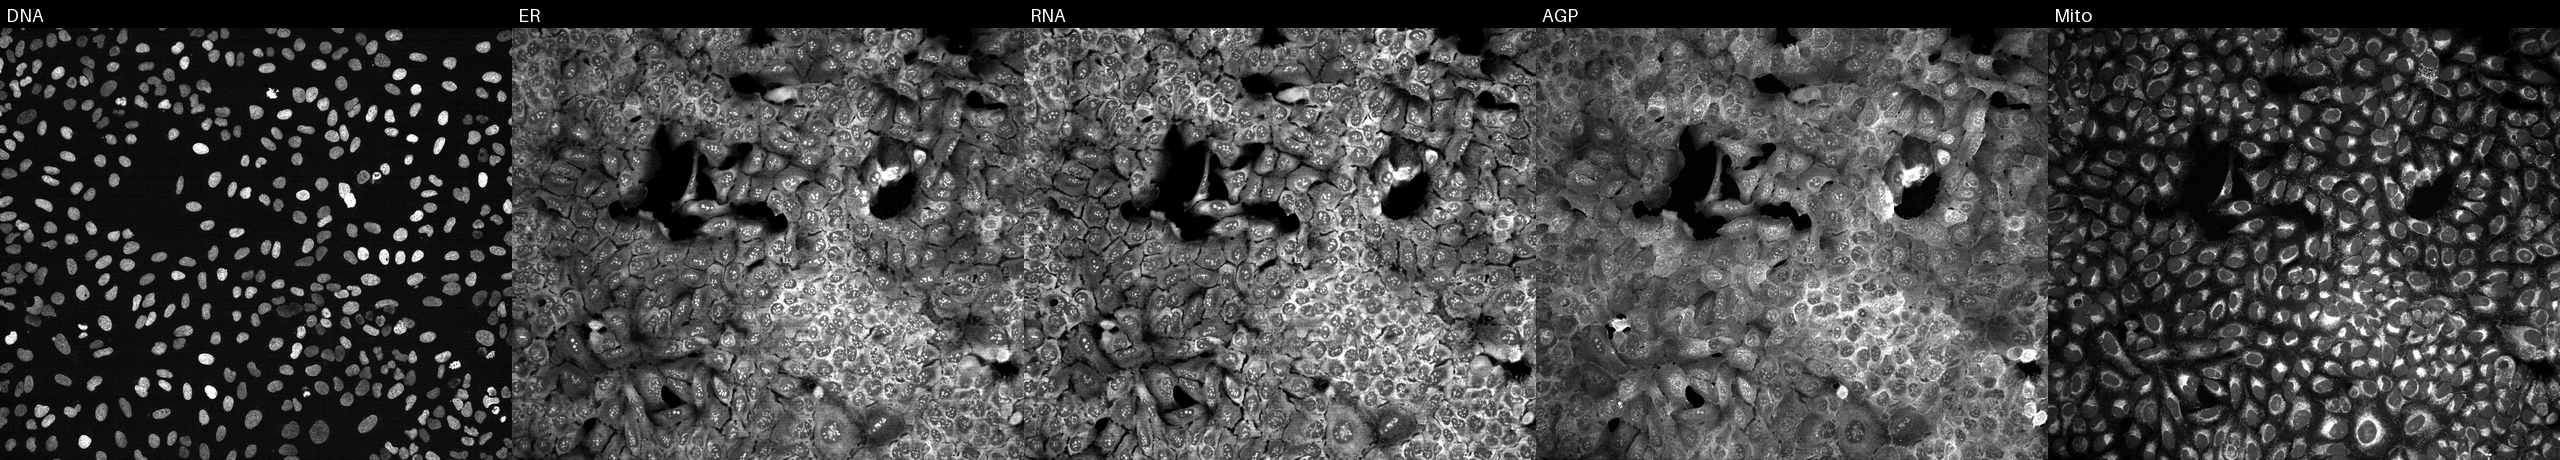
Five-channel Cell Painting image of U2OS cells CRISPR-edited to disrupt IFNG (JUMP id JCP2022_803338). Panels show, left to right, Hoechst 33342, concanavalin A, SYTO 14, phalloidin and WGA, MitoTracker. Source 13, plate CP-CC9-R4-03, well E15.